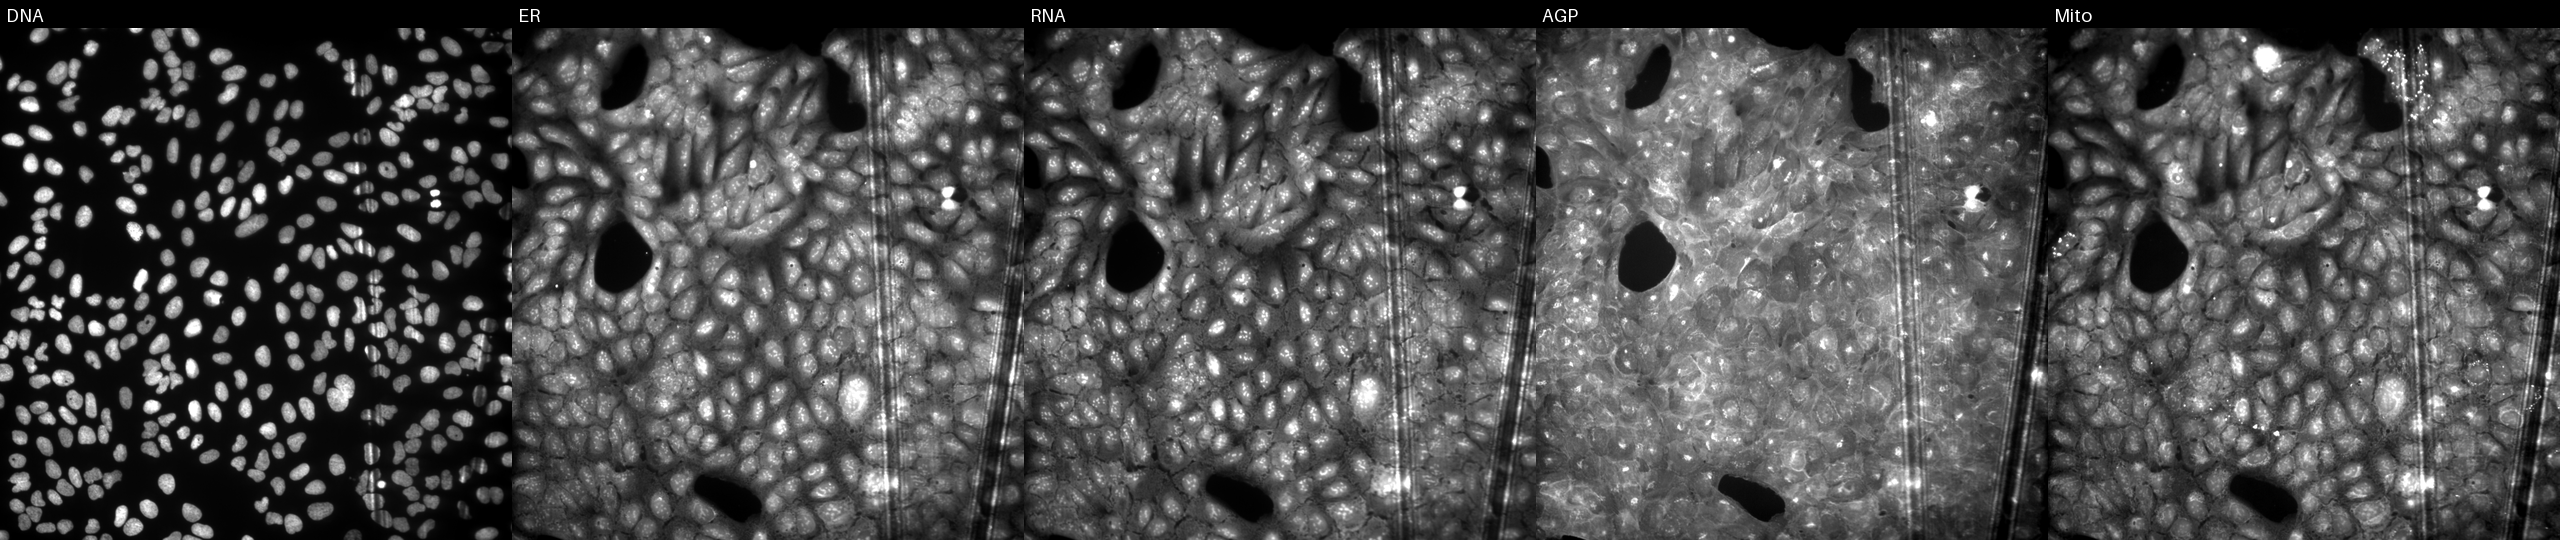
U2OS cells, Cell Painting assay, perturbed with a small-molecule compound (InChIKey NQRHAFWMJUMCPI-UHFFFAOYSA-N). The five panels, left to right, show DNA, ER, RNA, AGP, and Mito. Each panel is percentile-stretched 16-bit fluorescence. Source 9, plate GR00003381, well W34.